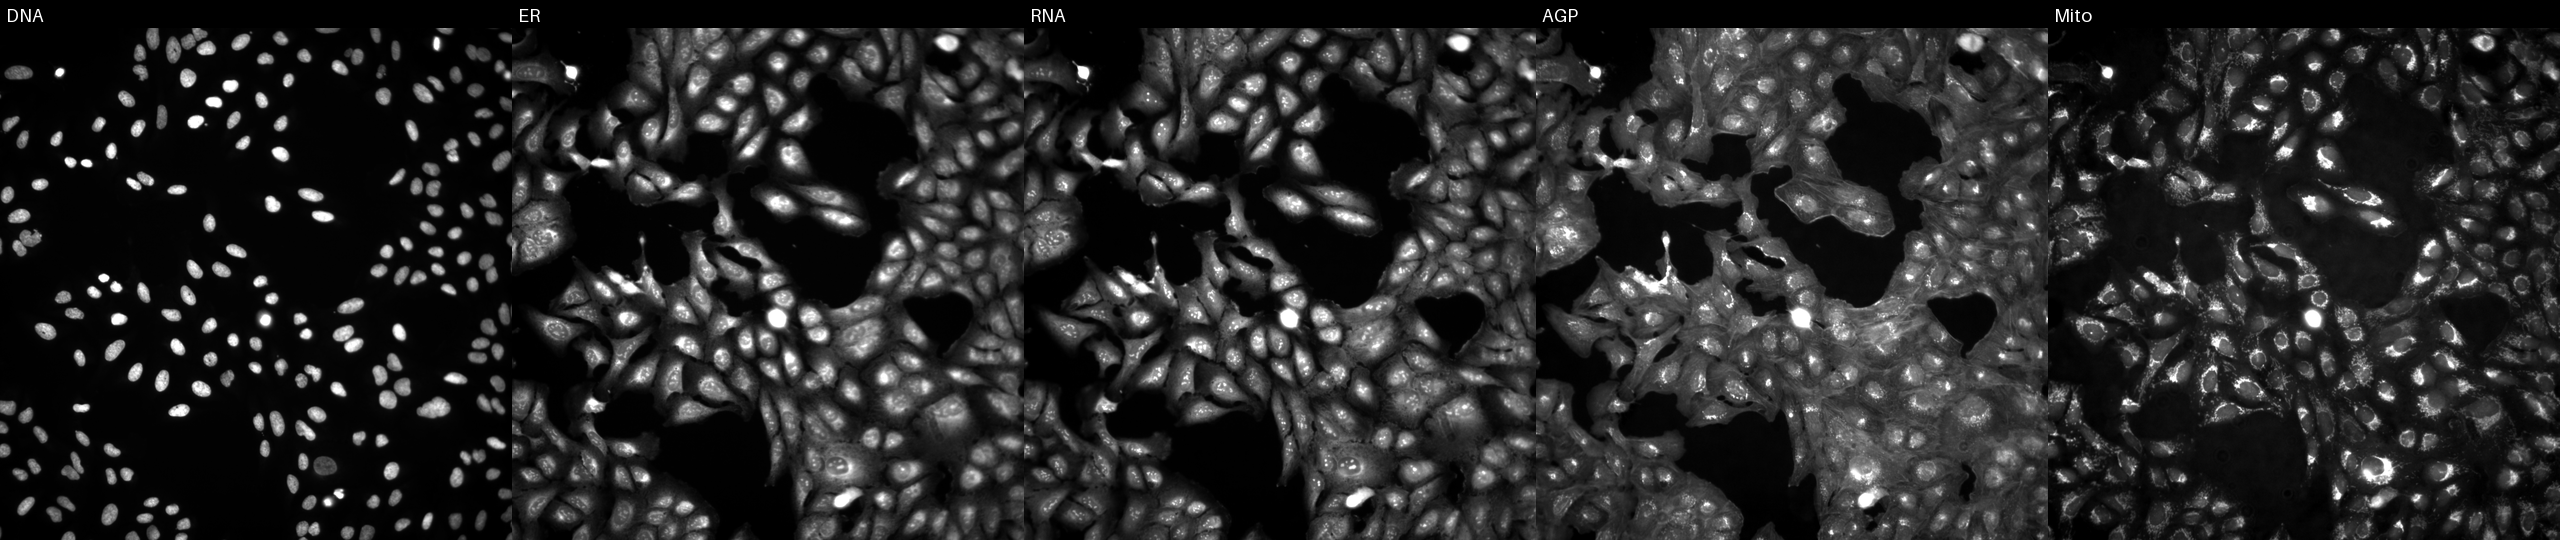
This image strip shows the five Cell Painting channels for a single field of U2OS cells in an empty control well (no perturbation) (JUMP id JCP2022_999999). The five panels, left to right, show DNA (nuclei); ER (endoplasmic reticulum); RNA (nucleoli and cytoplasmic RNA); AGP (actin cytoskeleton, Golgi, and plasma membrane); Mito (mitochondria).